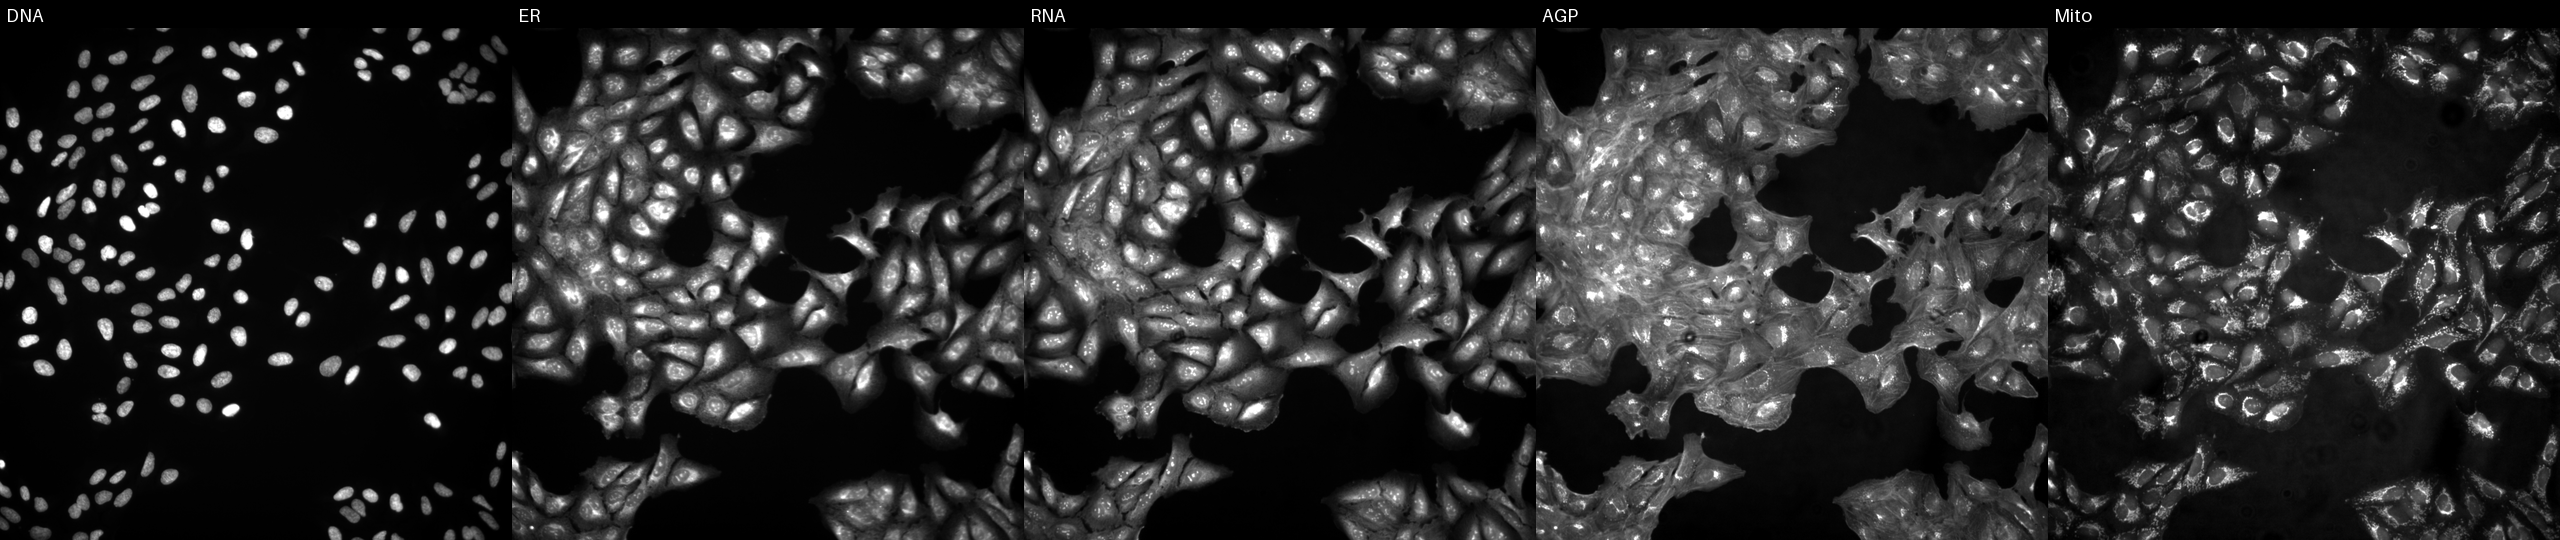
Five-channel Cell Painting image of U2OS cells in an empty control well (no perturbation) (JUMP id JCP2022_999999). From left to right: DNA (nuclei); ER (endoplasmic reticulum); RNA (nucleoli and cytoplasmic RNA); AGP (actin cytoskeleton, Golgi, and plasma membrane); Mito (mitochondria).